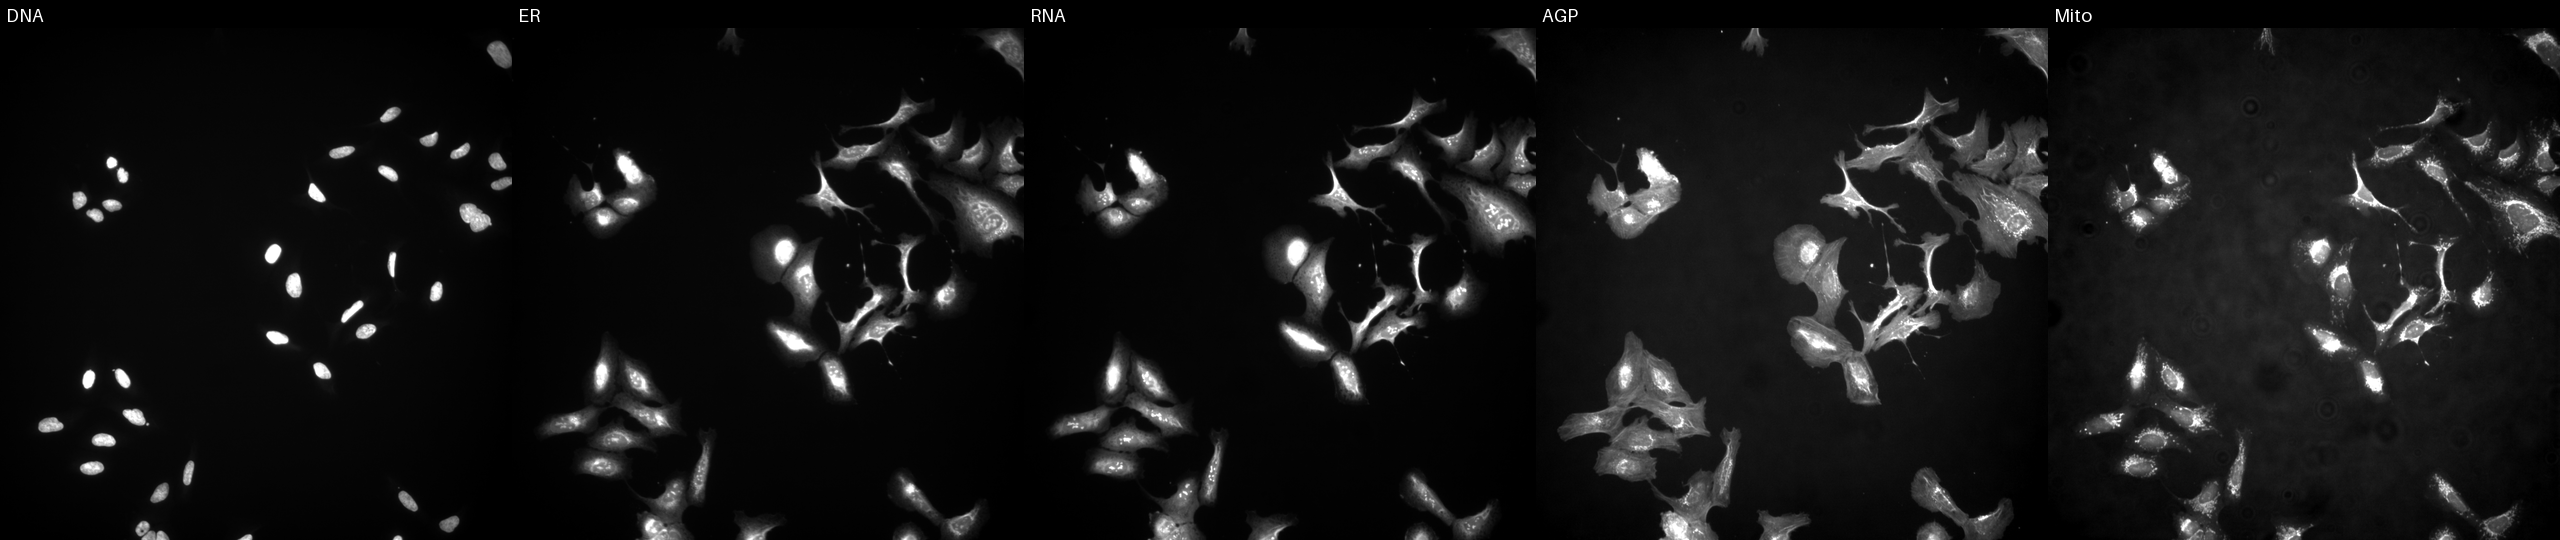
U2OS cells, Cell Painting assay, overexpressing CHP1 via ORF transduction (JUMP id JCP2022_910829). From left to right: DNA, ER, RNA, AGP, and Mito. Each panel is percentile-stretched 16-bit fluorescence.